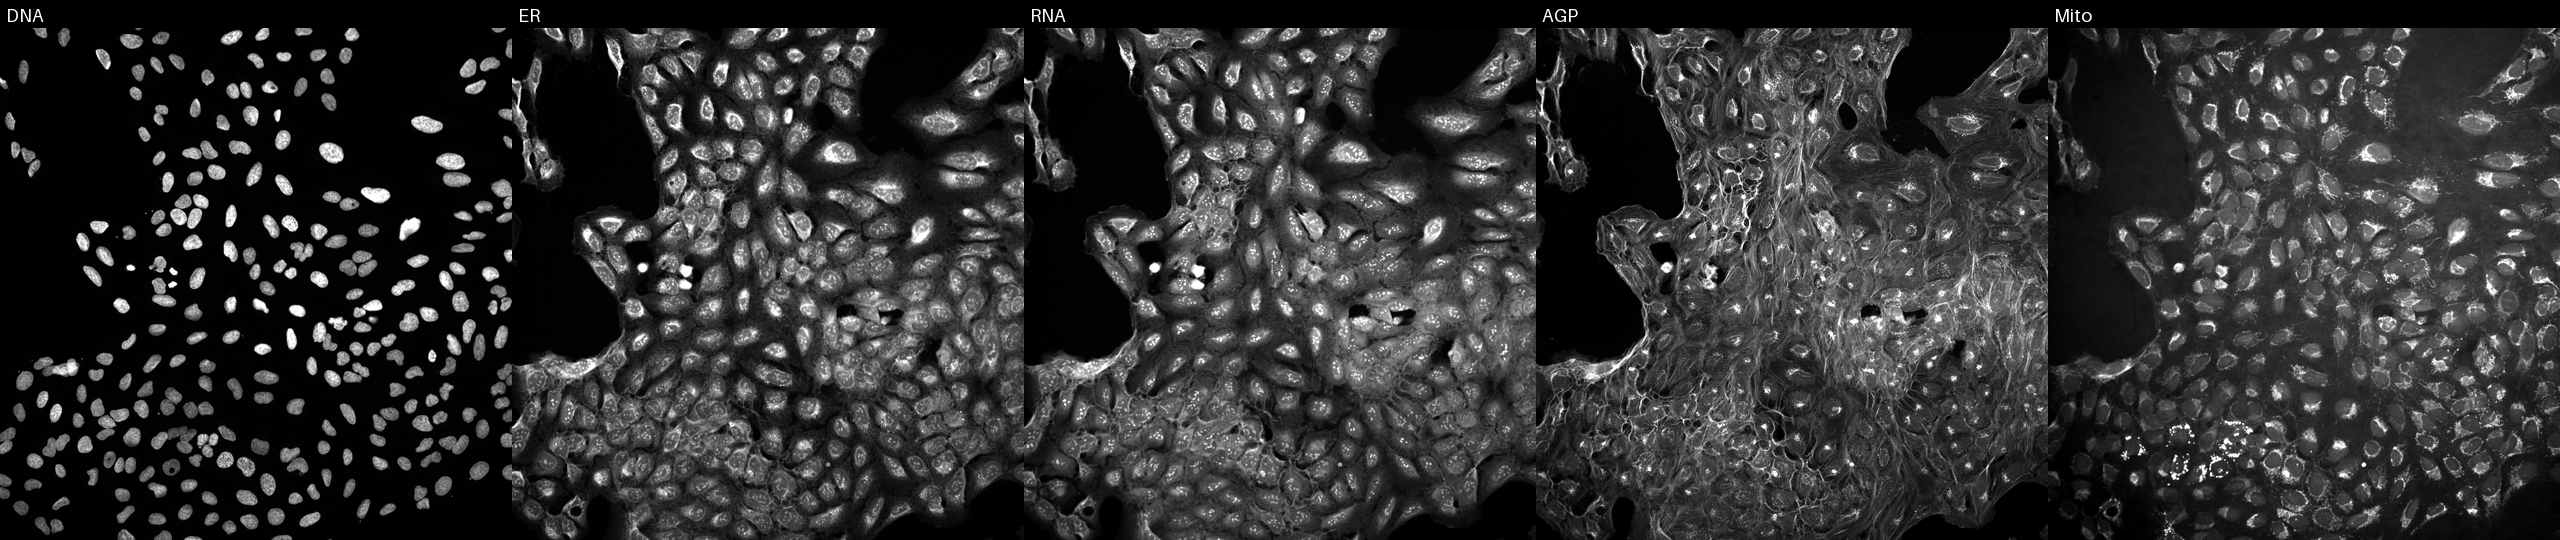
Five-channel Cell Painting image of U2OS cells untreated (empty-well control). Panels show, left to right, DNA (nuclei); ER (endoplasmic reticulum); RNA (nucleoli and cytoplasmic RNA); AGP (actin cytoskeleton, Golgi, and plasma membrane); Mito (mitochondria). Source 10, plate Dest210531-152324, well B04.